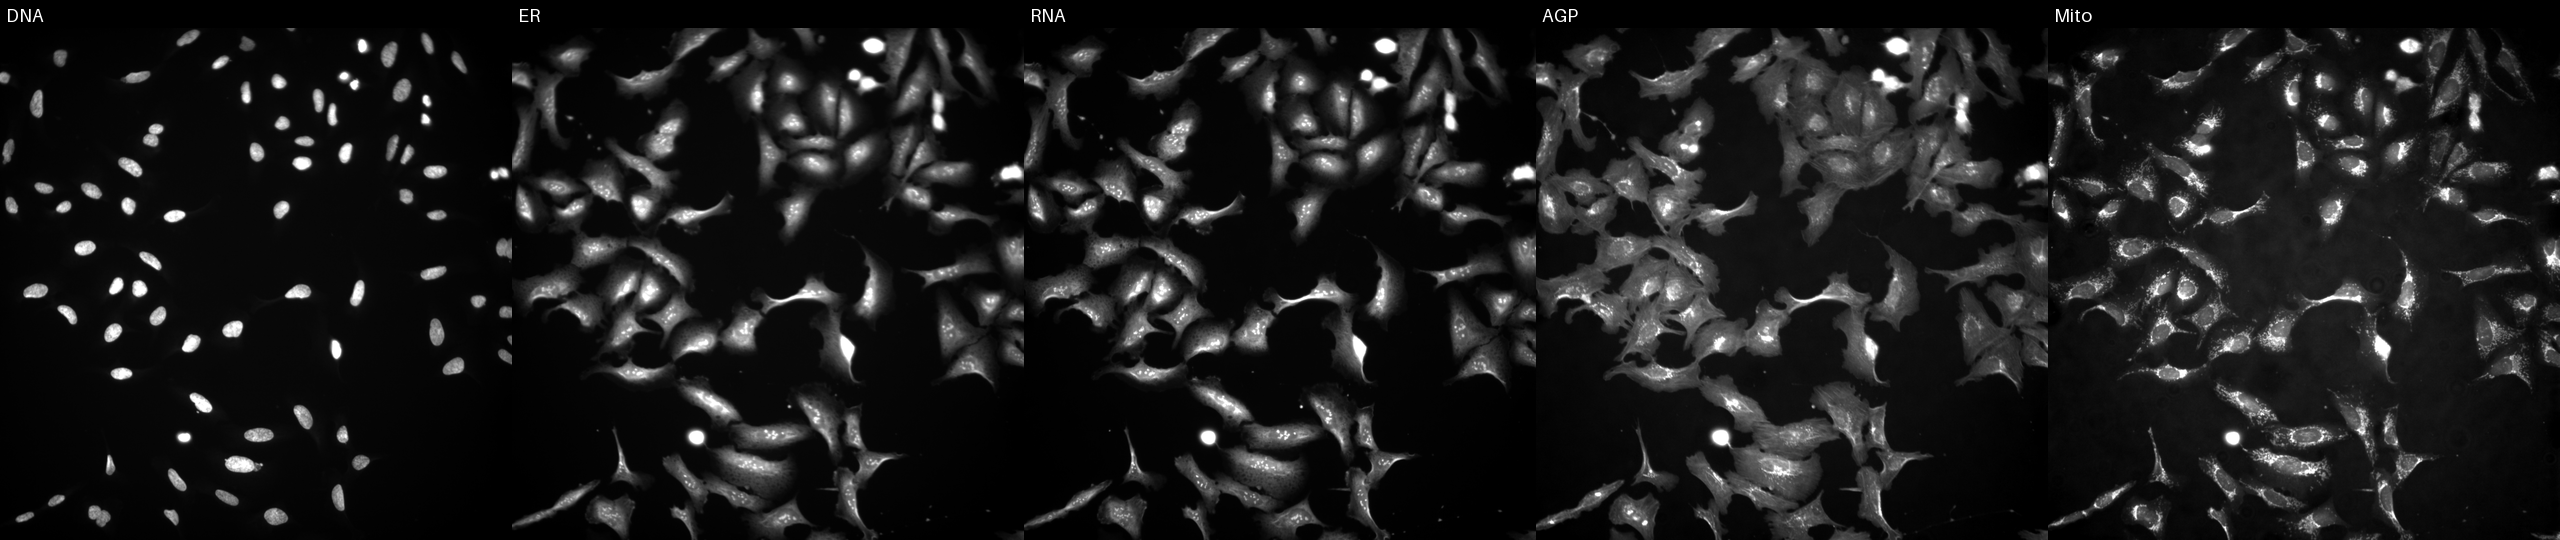
JUMP Cell Painting — ORF plate. U2OS cells with PRDM5 overexpressed (ORF) (JUMP id JCP2022_910809). From left to right: DNA, ER, RNA, AGP, and Mito.